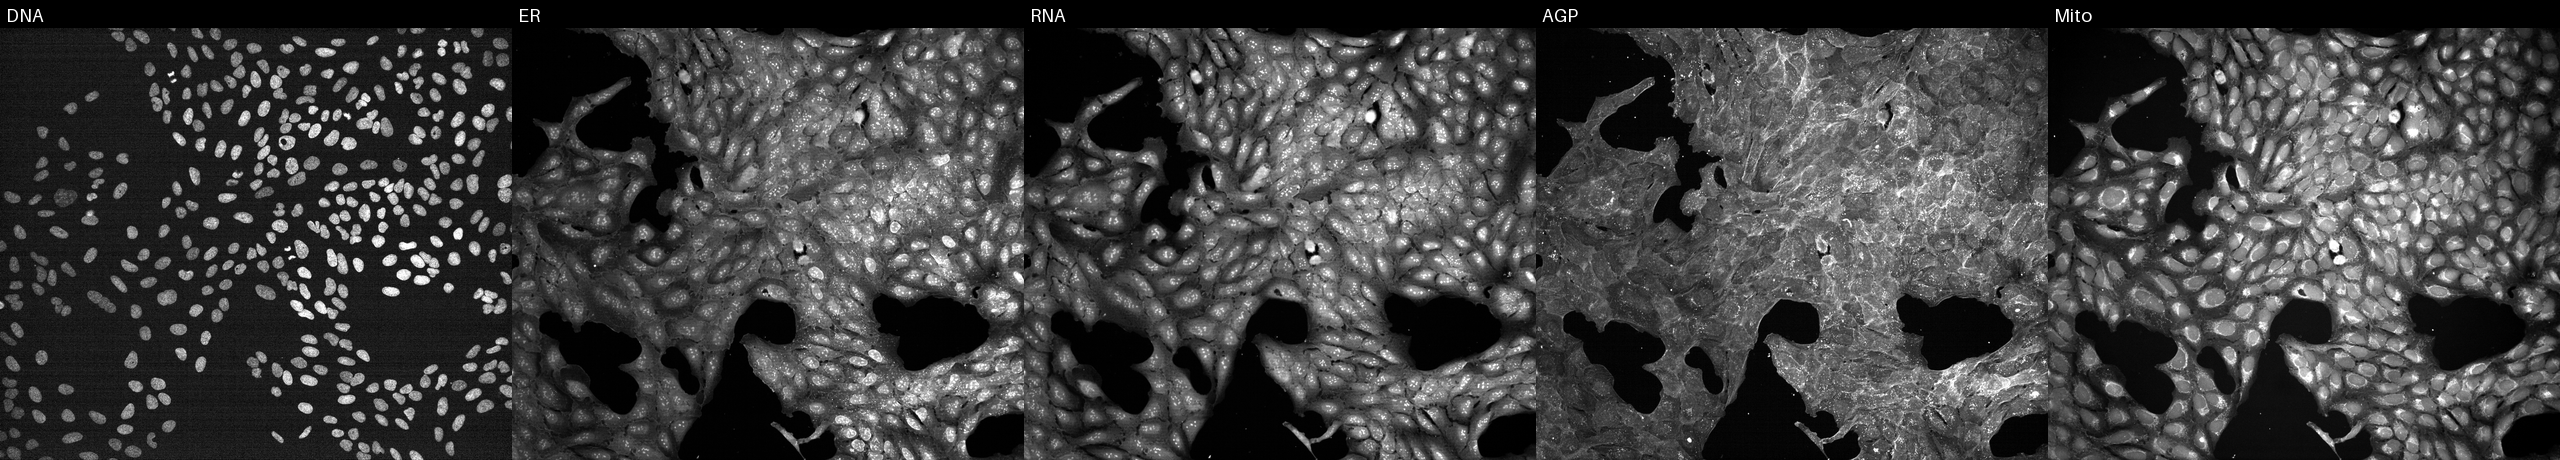
High-content fluorescence microscopy (Cell Painting). Cell line: U2OS. Perturbation: treated with a small-molecule compound (JUMP id JCP2022_114322). The five panels, left to right, show DNA (nuclei); ER (endoplasmic reticulum); RNA (nucleoli and cytoplasmic RNA); AGP (actin cytoskeleton, Golgi, and plasma membrane); Mito (mitochondria).